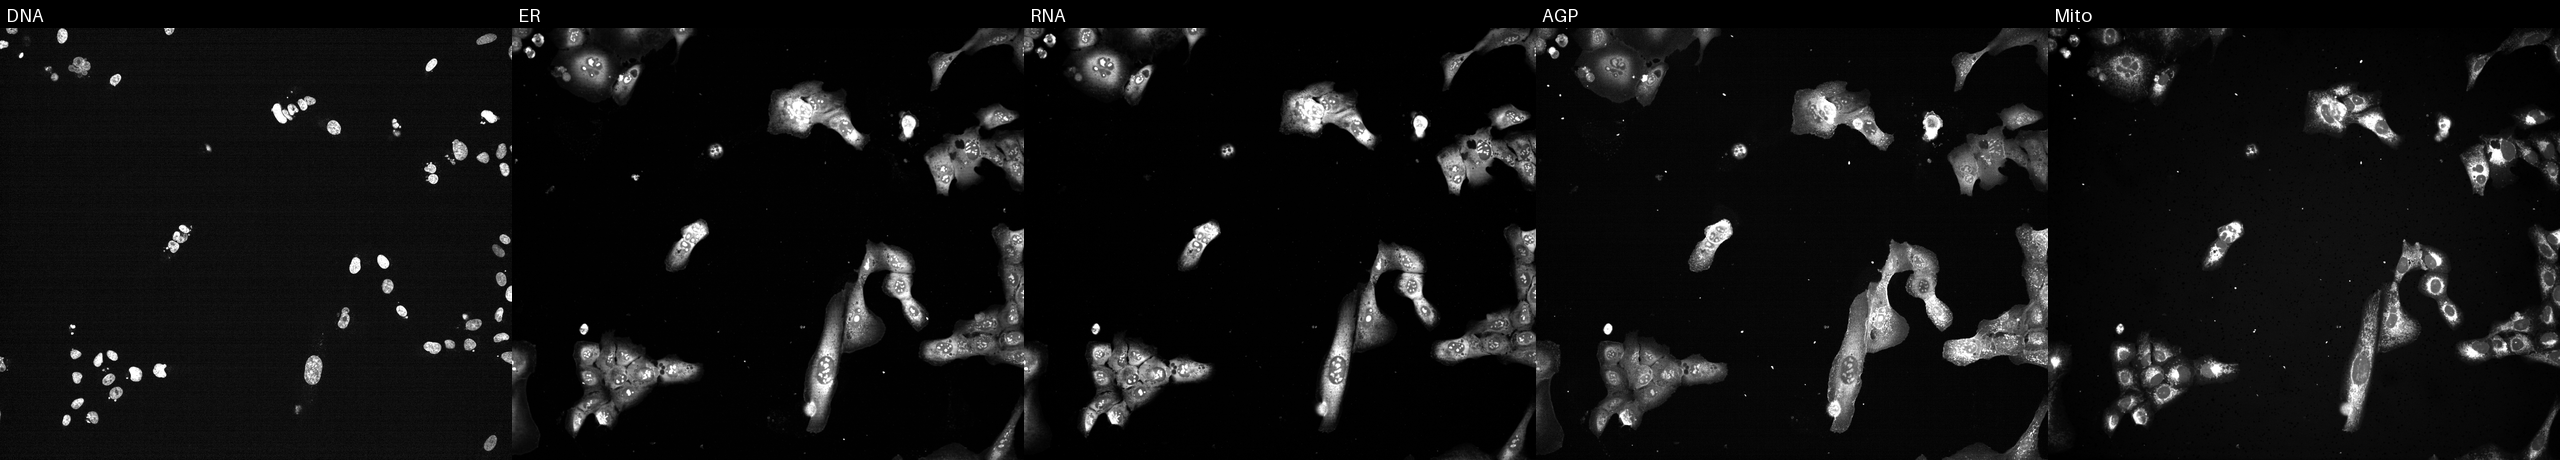
This image strip shows the five Cell Painting channels for a single field of U2OS cells following CRISPR knockout of CENPE. Panels show, left to right, Hoechst 33342, concanavalin A, SYTO 14, phalloidin and WGA, MitoTracker. Source 13, plate CP-CC9-R4-04, well B10.